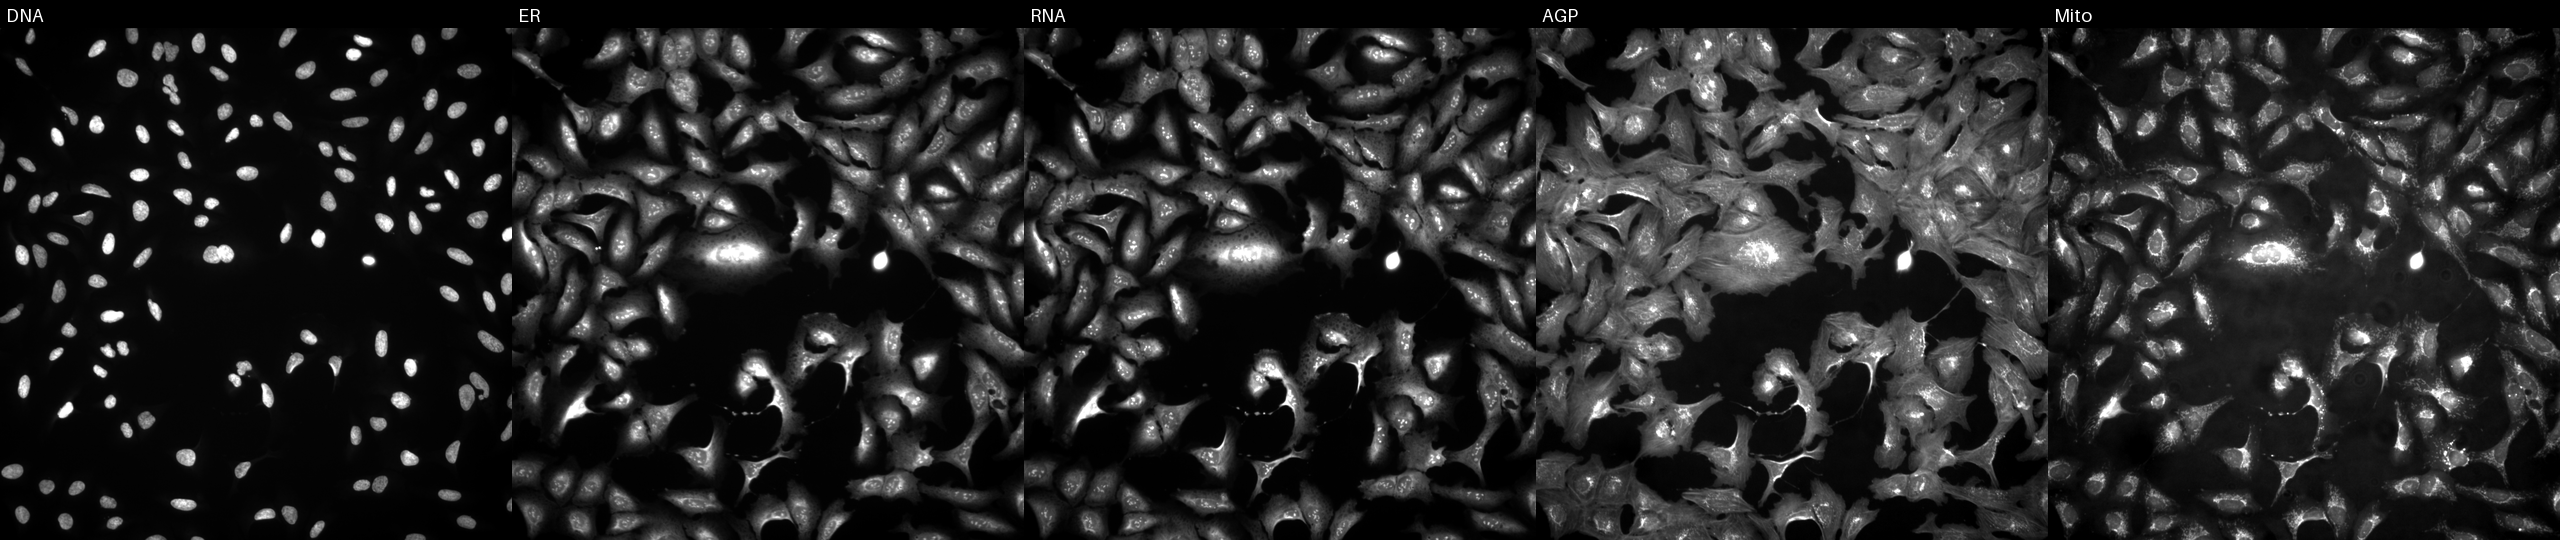
Panels show, left to right, DNA, ER, RNA, AGP, and Mito. U2OS osteosarcoma cells overexpressing MRPS16 via ORF transduction (JUMP id JCP2022_902981). Cell Painting assay, JUMP-CP dataset.